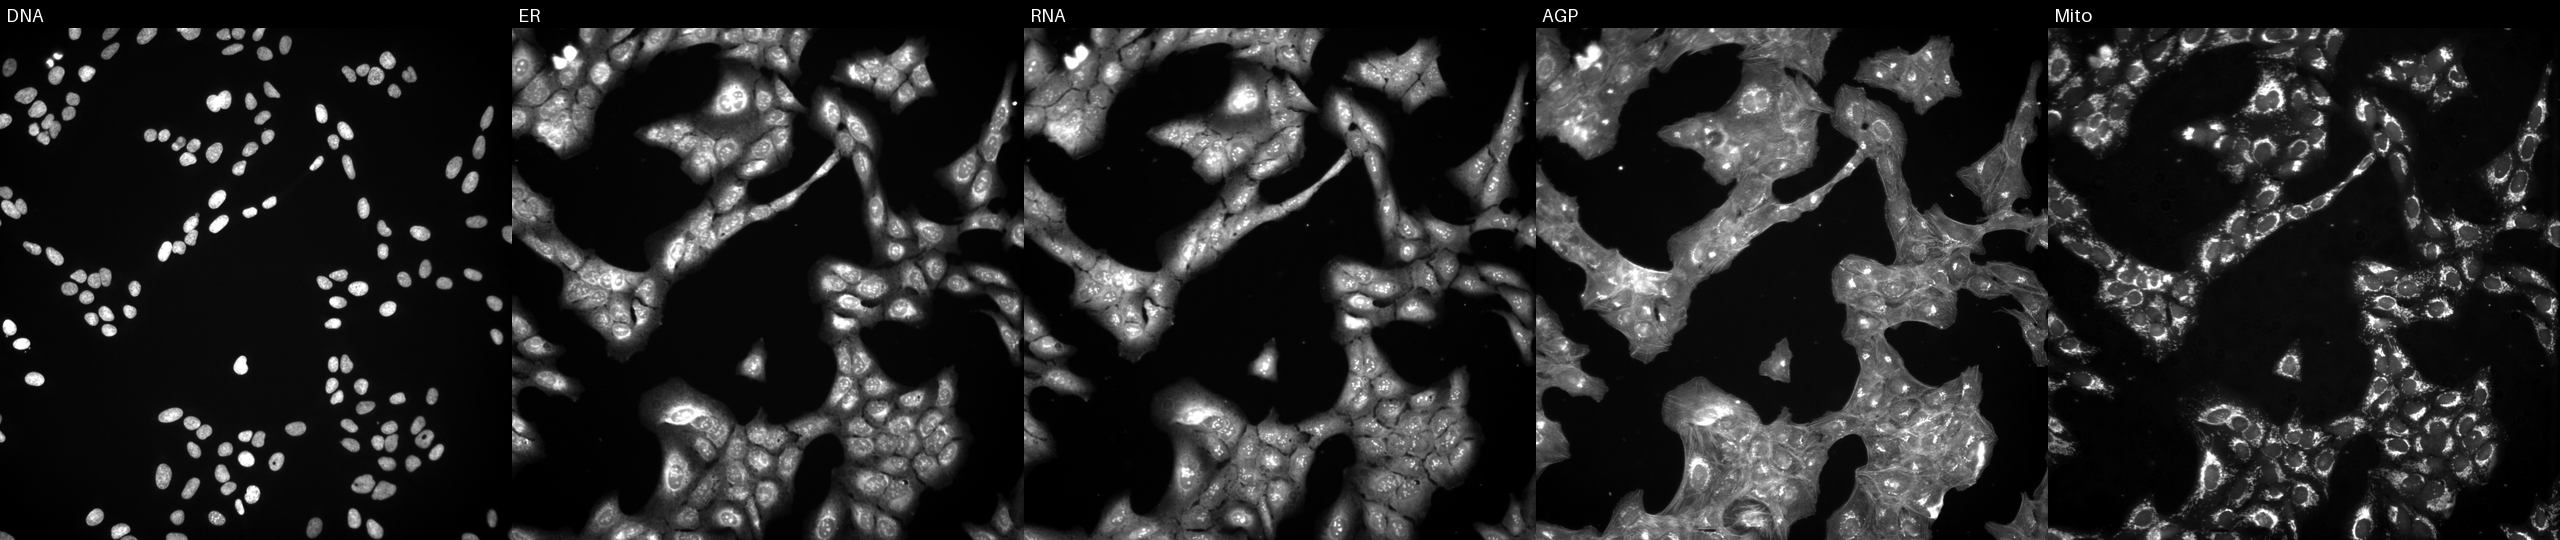
Five-channel Cell Painting image of U2OS cells treated with a small-molecule compound [SMILES: O=C(Nc1c(-c2ccccc2)c2cc(Br)ccc2[nH]c1=O)c1ccccc1Cl]. Panels show, left to right, Hoechst 33342, concanavalin A, SYTO 14, phalloidin and WGA, MitoTracker. Source 3, plate BR5867a3, well M05.